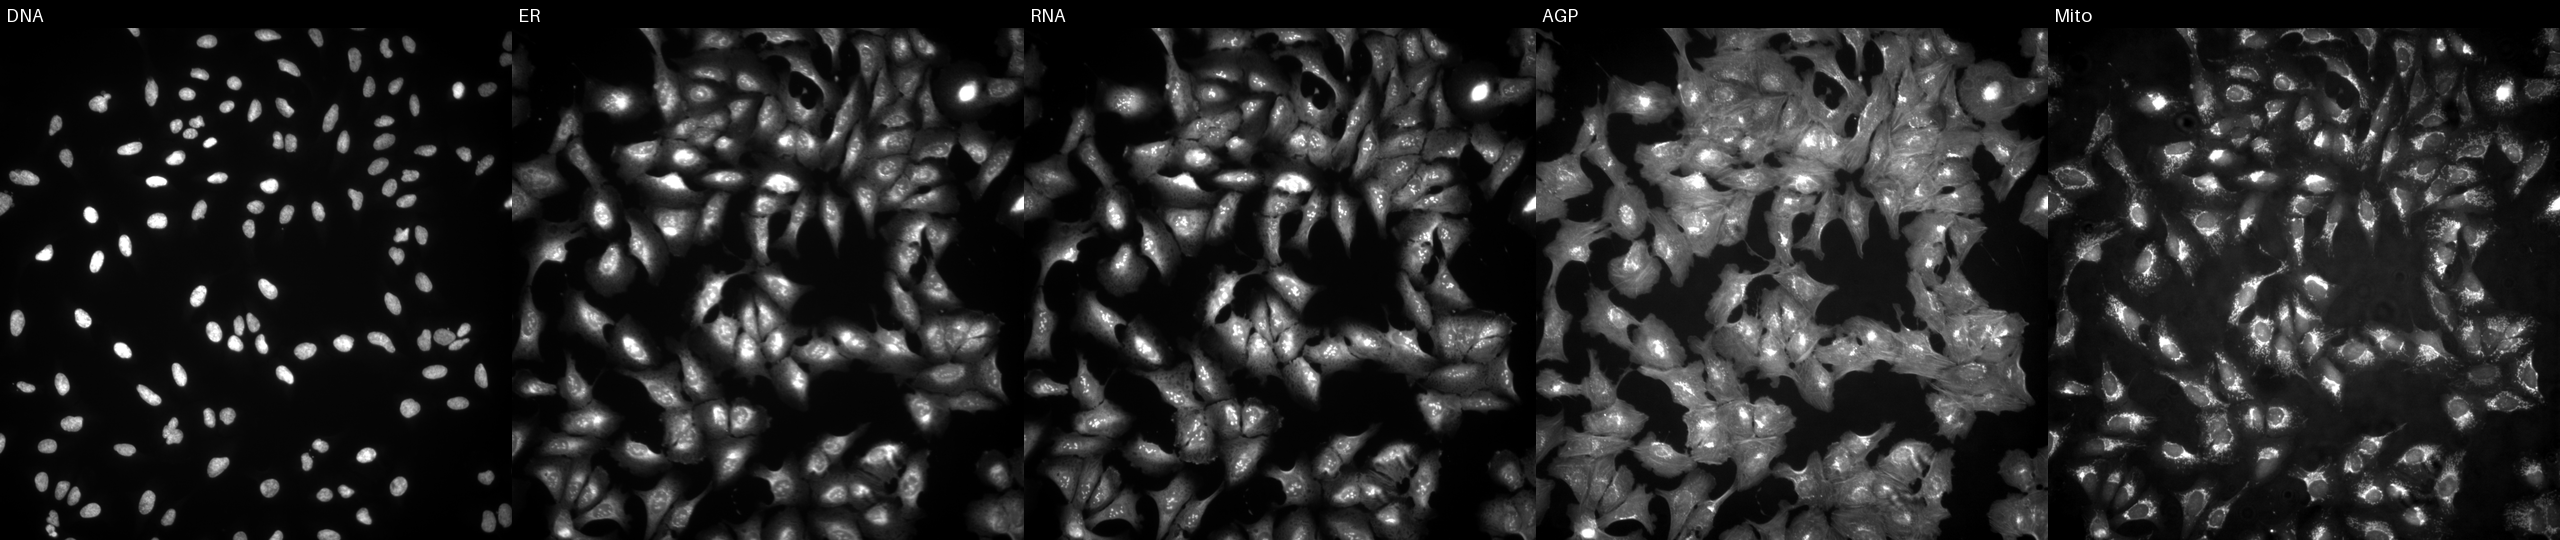
This image strip shows the five Cell Painting channels for a single field of U2OS cells expressing LUCIFERASE (ORF negative control) (JUMP id JCP2022_915130). Panels show, left to right, DNA, ER, RNA, AGP, and Mito.